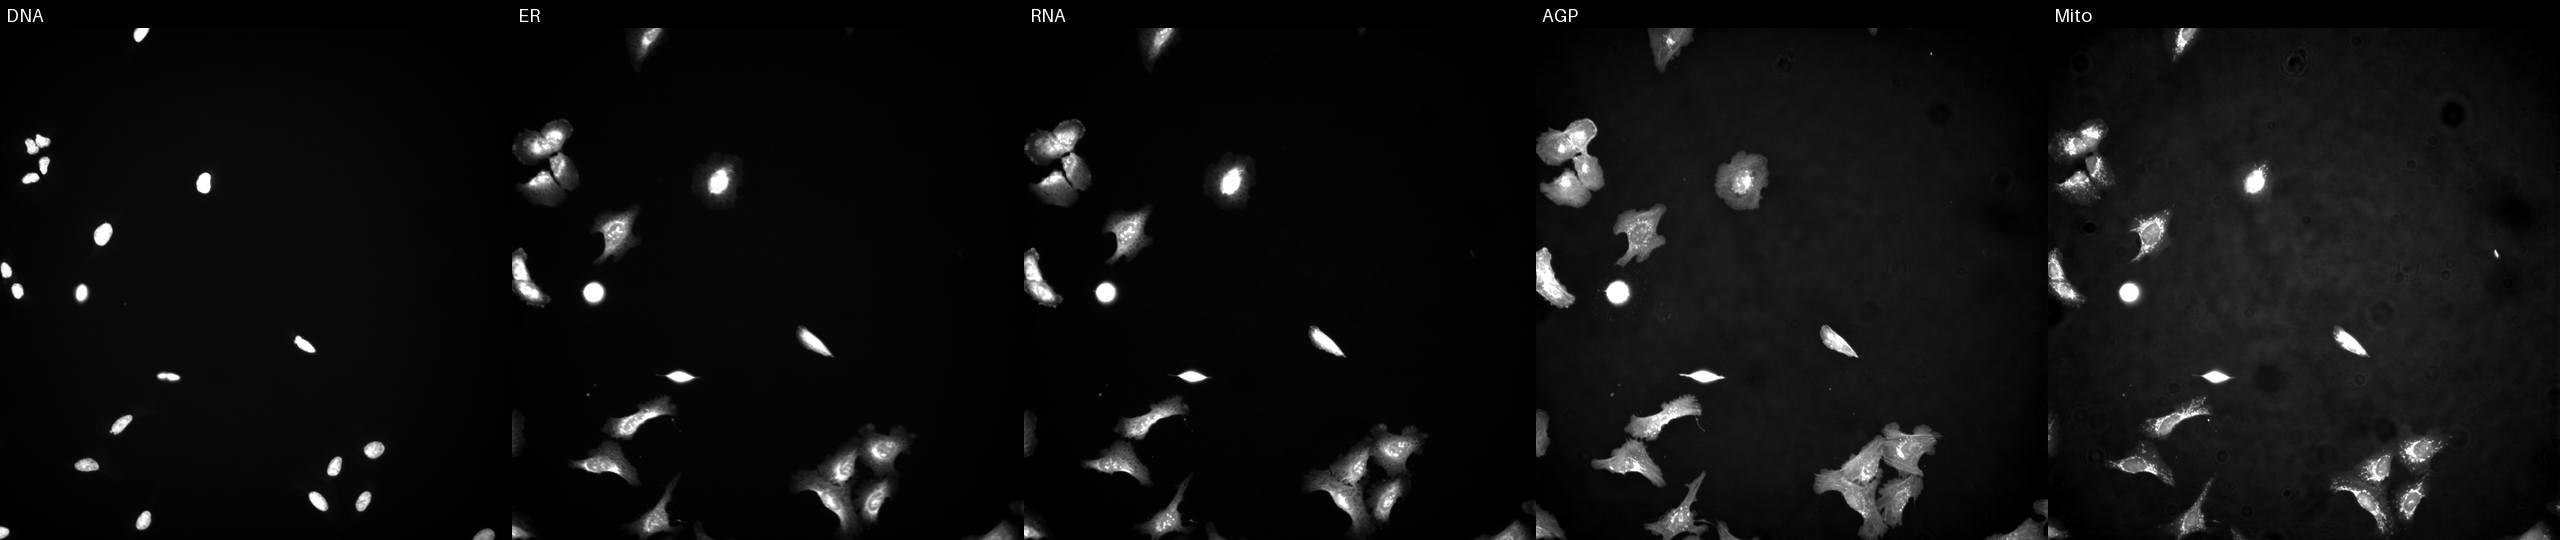
Five-channel Cell Painting image of U2OS cells overexpressing MET via ORF transduction. Panels show, left to right, Hoechst 33342, concanavalin A, SYTO 14, phalloidin and WGA, MitoTracker. Source 4, plate BR00123945, well O14.